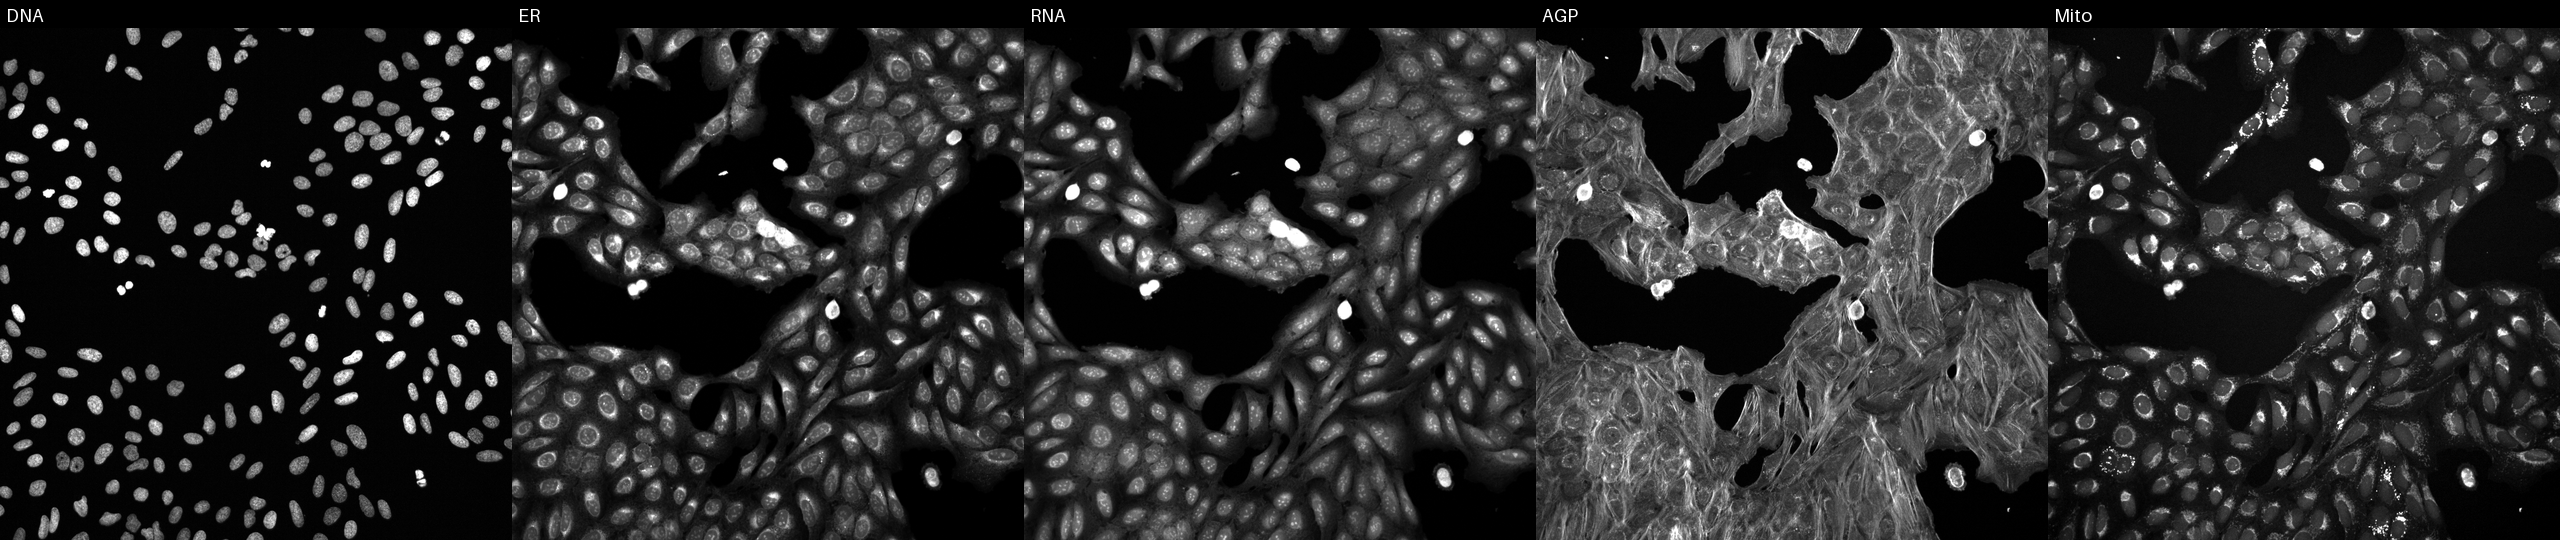
Channels (left→right): Hoechst 33342, concanavalin A, SYTO 14, phalloidin and WGA, MitoTracker. U2OS osteosarcoma cells exposed to a small-molecule compound [SMILES: O=C(Nc1cccc(Br)c1)c1cccc(S(=O)(=O)N2CCCCCC2)c1]. Cell Painting assay, JUMP-CP dataset.